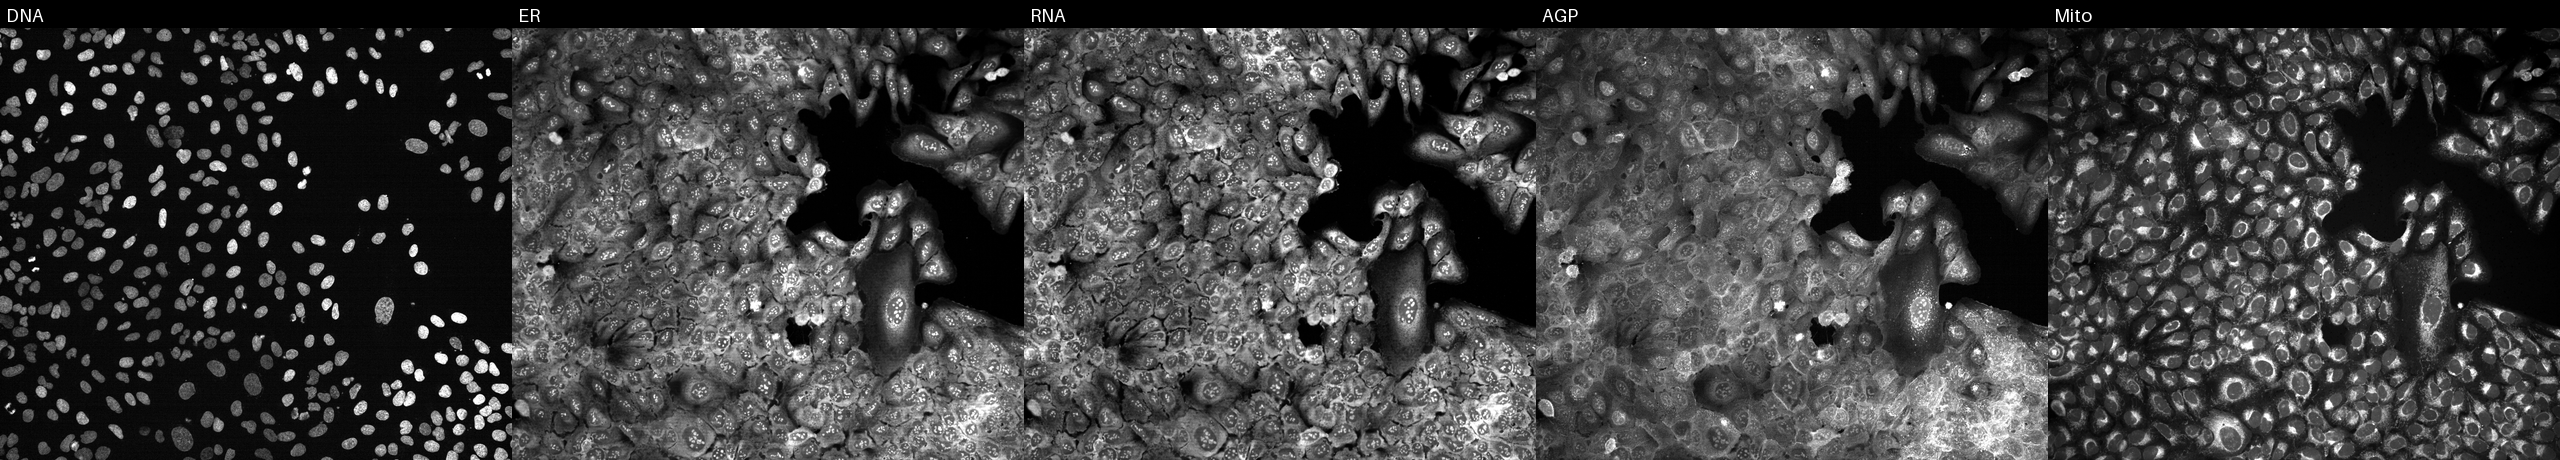
Five-channel Cell Painting image of U2OS cells following CRISPR knockout of FAAH2. Channels (left→right): DNA (nuclei); ER (endoplasmic reticulum); RNA (nucleoli and cytoplasmic RNA); AGP (actin cytoskeleton, Golgi, and plasma membrane); Mito (mitochondria).